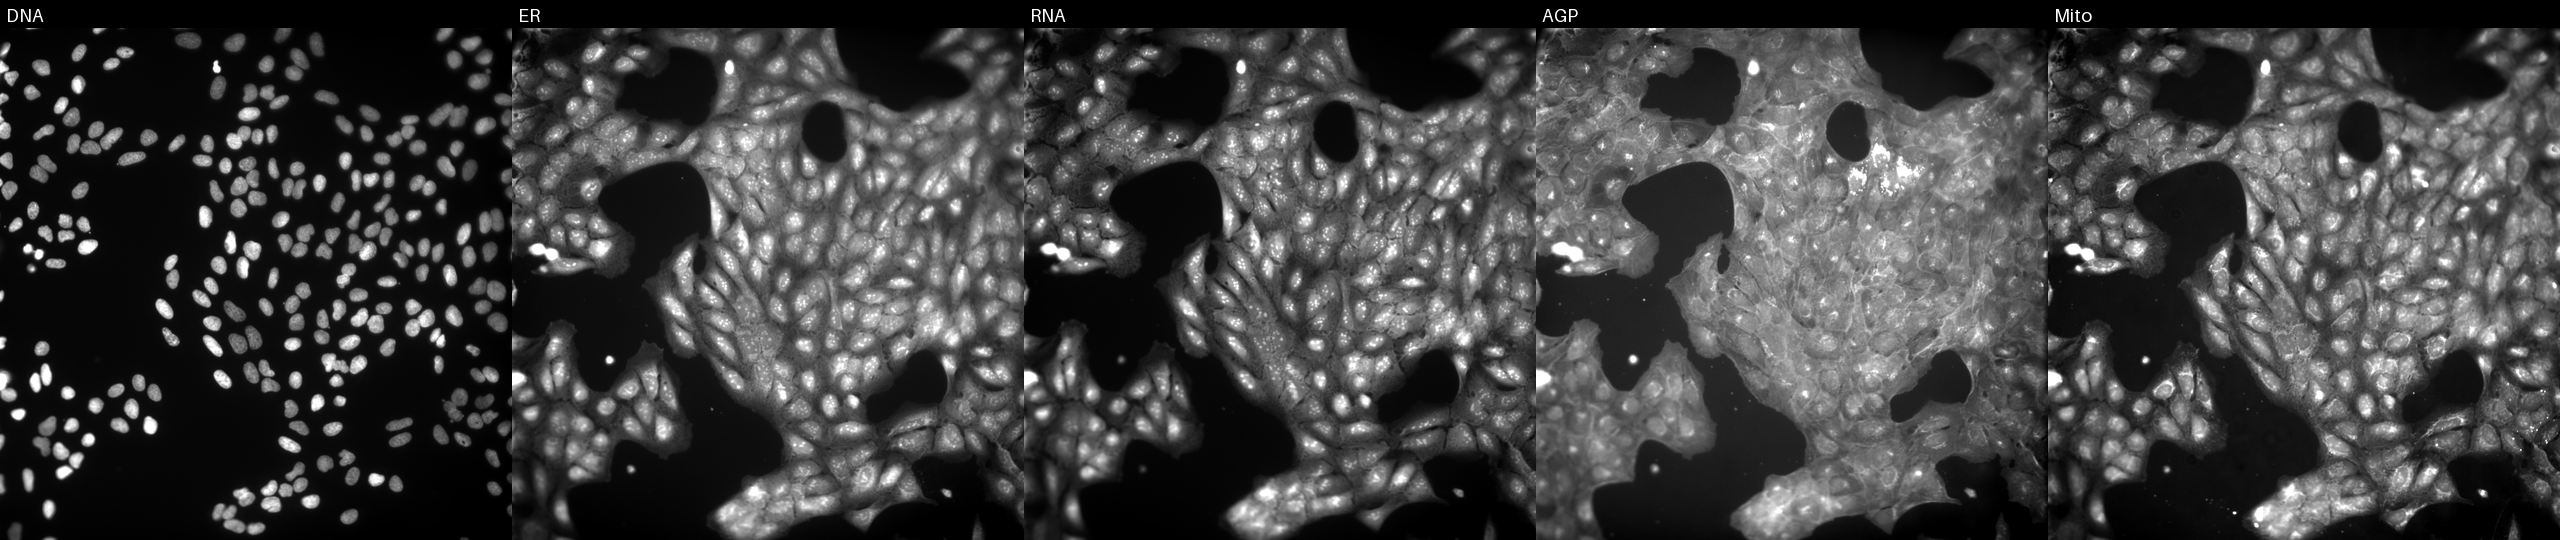
JUMP Cell Painting — COMPOUND plate. U2OS cells perturbed with a small-molecule compound (InChIKey XIRWIGNDFJZMAI-UHFFFAOYSA-N). Channels (left→right): DNA, ER, RNA, AGP, and Mito.